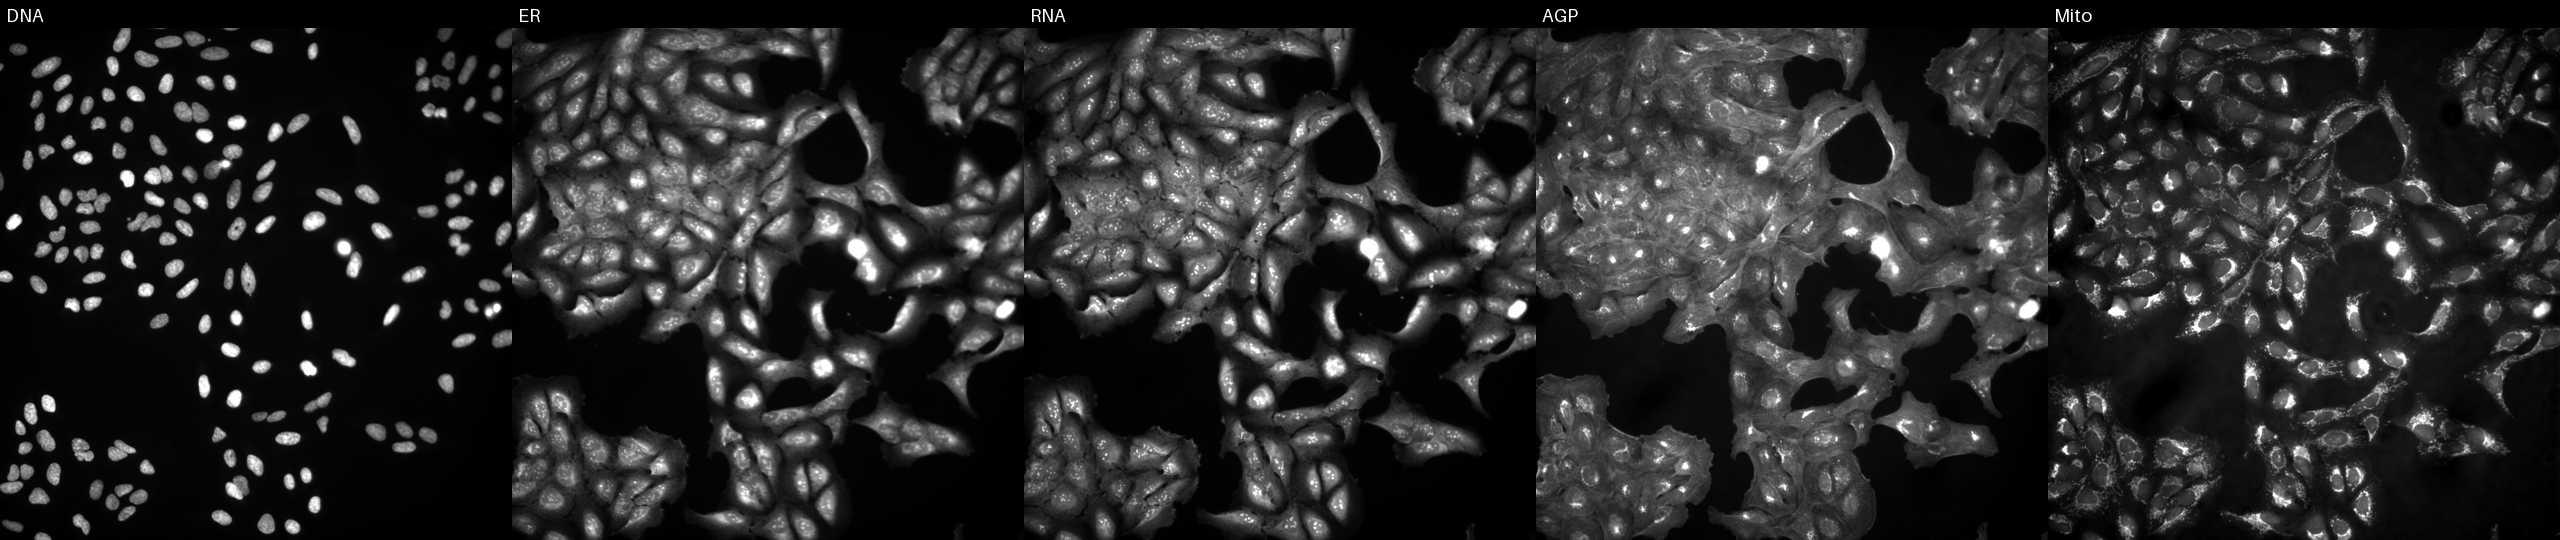
High-content fluorescence microscopy (Cell Painting). Cell line: U2OS. Perturbation: untreated (empty-well control). Panels show, left to right, Hoechst 33342, concanavalin A, SYTO 14, phalloidin and WGA, MitoTracker. Source 4, plate BR00123946, well F18.